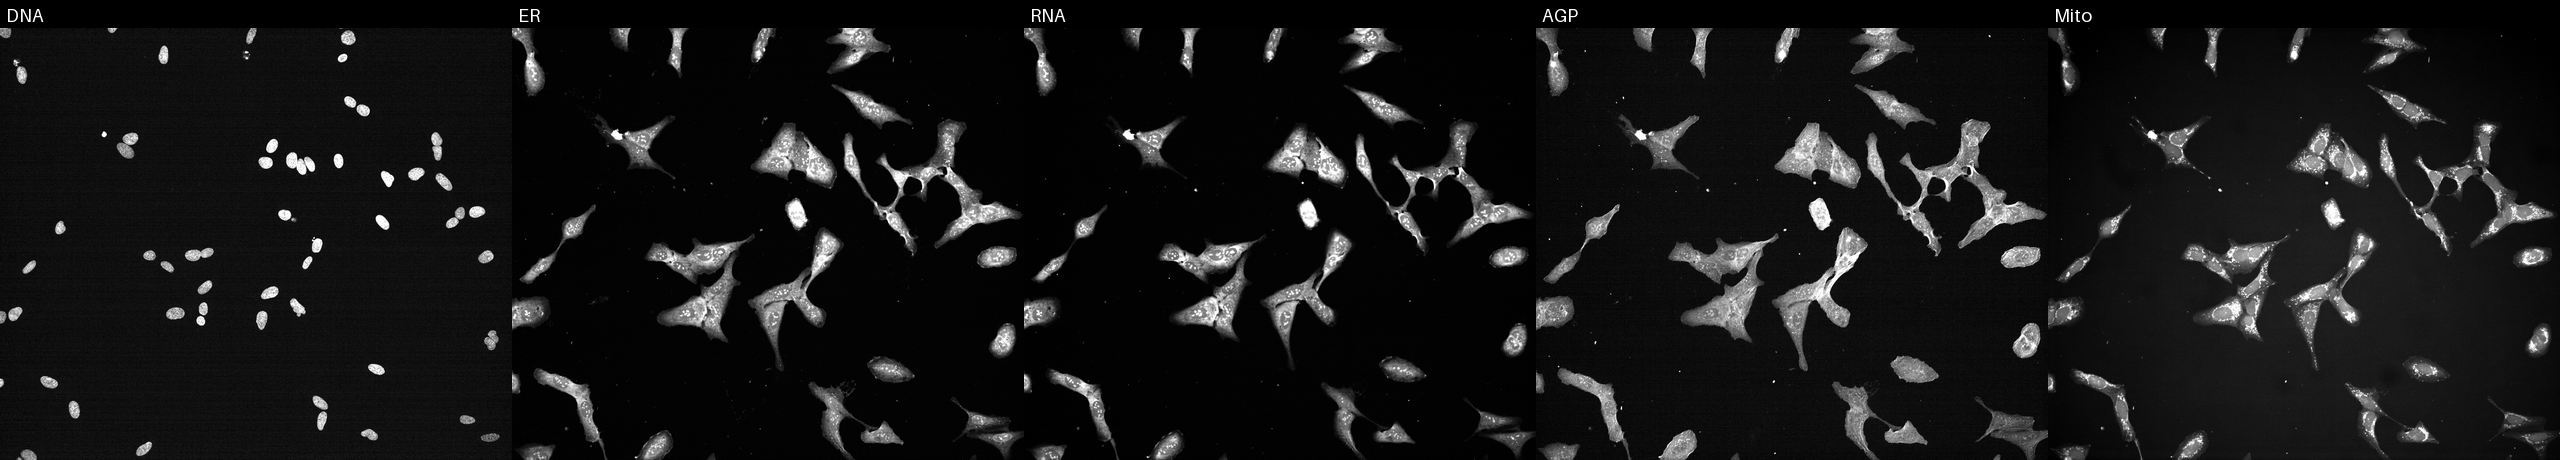
Five-channel Cell Painting image of U2OS cells perturbed with a small-molecule compound (InChIKey YPHMISFOHDHNIV-UHFFFAOYSA-N). Channels (left→right): DNA (nuclei); ER (endoplasmic reticulum); RNA (nucleoli and cytoplasmic RNA); AGP (actin cytoskeleton, Golgi, and plasma membrane); Mito (mitochondria).